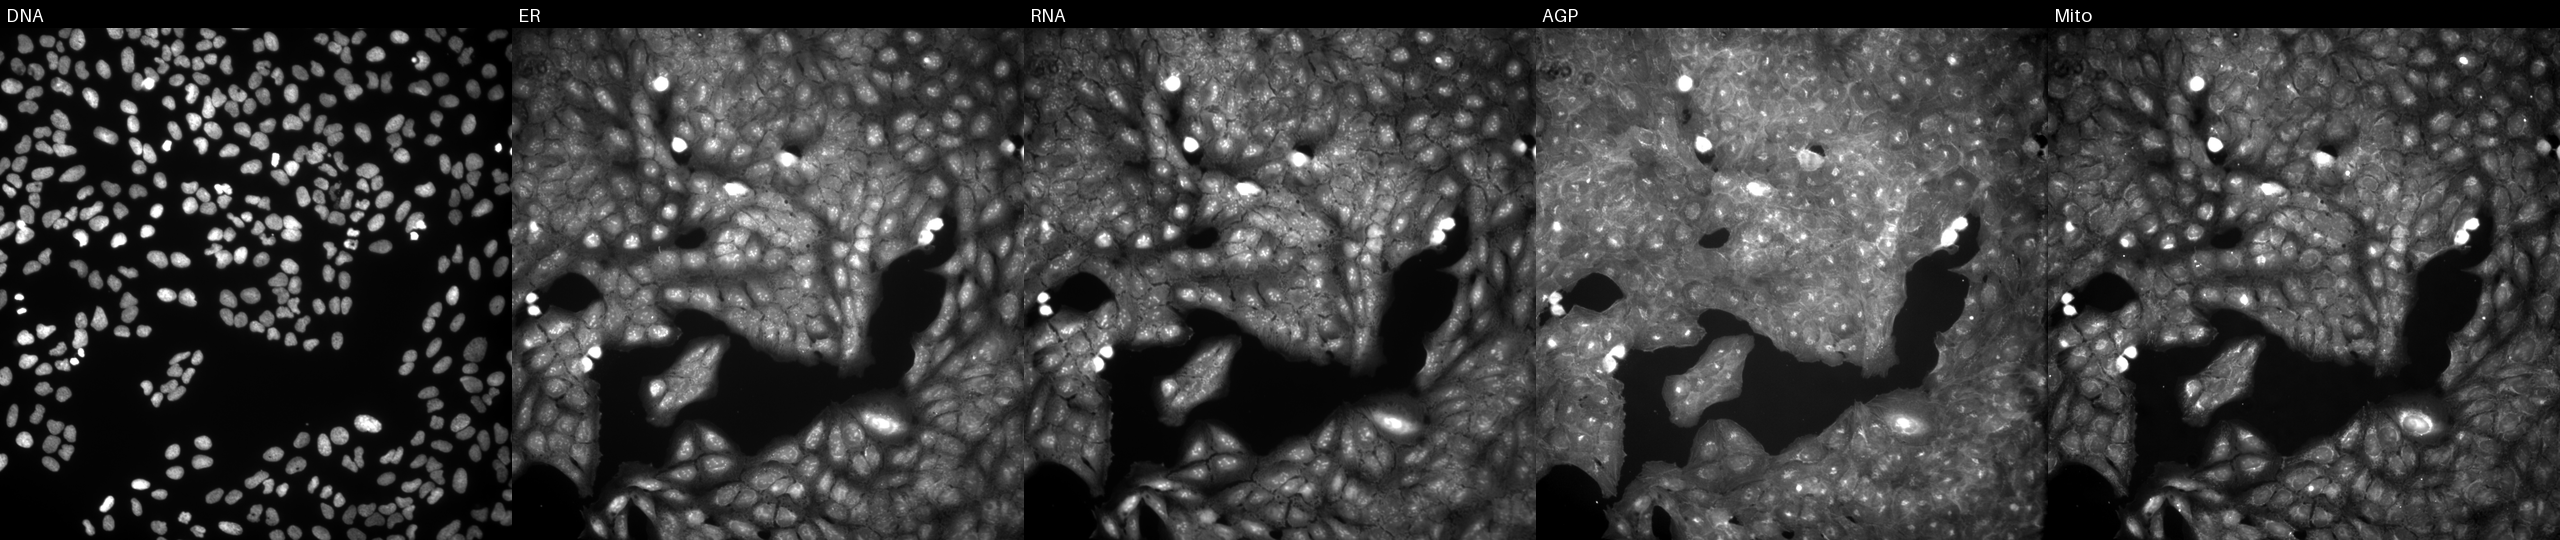
U2OS cells, Cell Painting assay, perturbed with a small-molecule compound (InChIKey FFIWPKDKGYYXEH-UHFFFAOYSA-N) [SMILES: CCN(CC)Cc1c(O)ccc2c(-c3ccccc3)cc(=O)oc12] (JUMP id JCP2022_020290). From left to right: Hoechst 33342, concanavalin A, SYTO 14, phalloidin and WGA, MitoTracker. Each panel is percentile-stretched 16-bit fluorescence. Source 9, plate GR00003381, well P33.